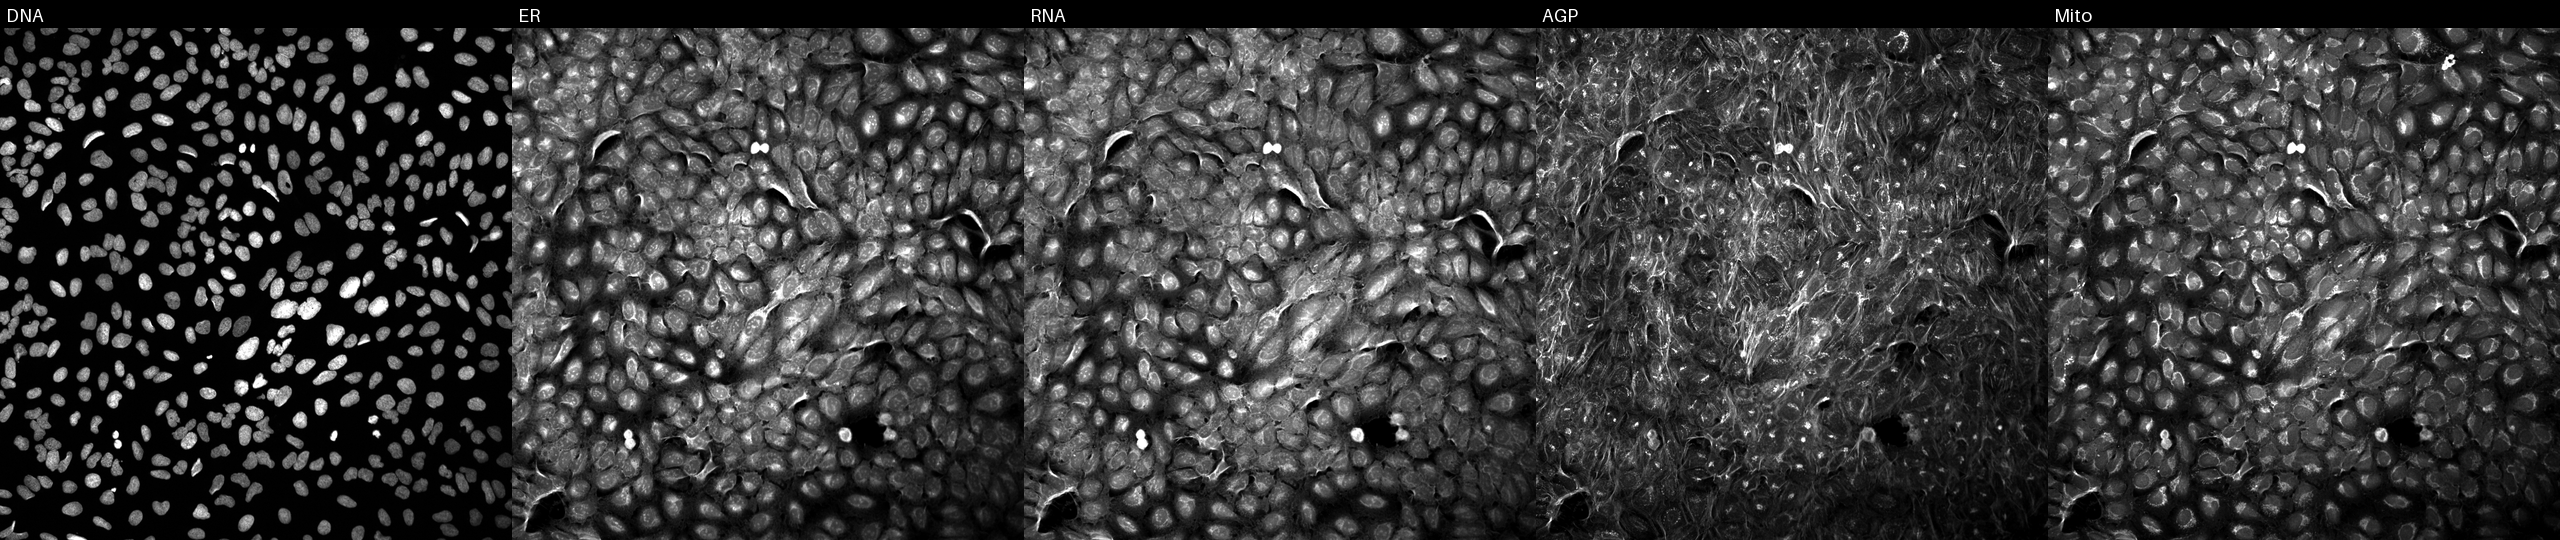
Five-channel Cell Painting image of U2OS cells exposed to DMSO alone as a negative control. From left to right: DNA (nuclei); ER (endoplasmic reticulum); RNA (nucleoli and cytoplasmic RNA); AGP (actin cytoskeleton, Golgi, and plasma membrane); Mito (mitochondria). Source 5, plate APTJUM105, well O23.